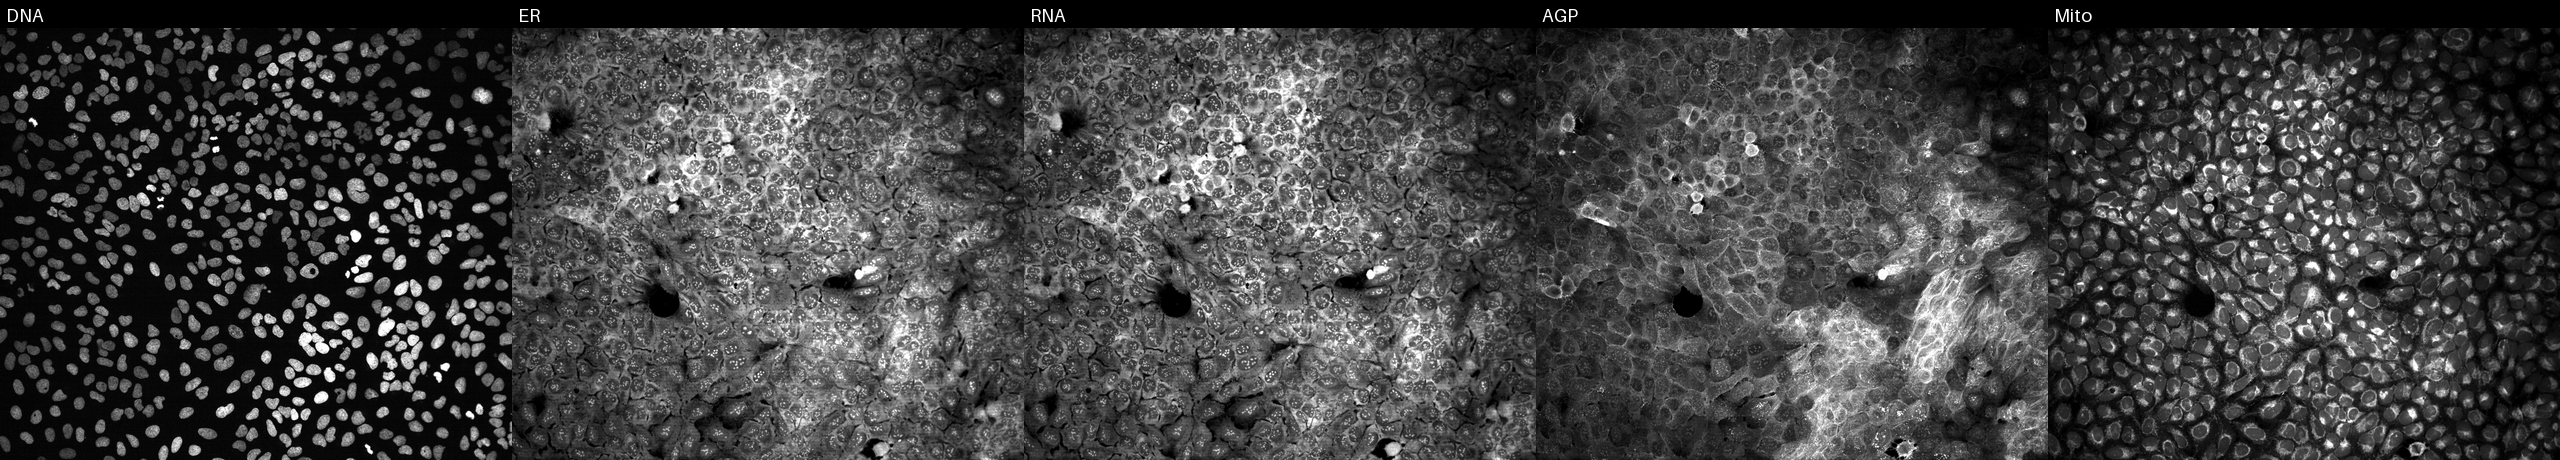
U2OS cells, Cell Painting assay, exposed to DMSO alone as a negative control. Channels (left→right): DNA, ER, RNA, AGP, and Mito. Each panel is percentile-stretched 16-bit fluorescence. Source 13, plate CP-CC9-R6-19, well I02.